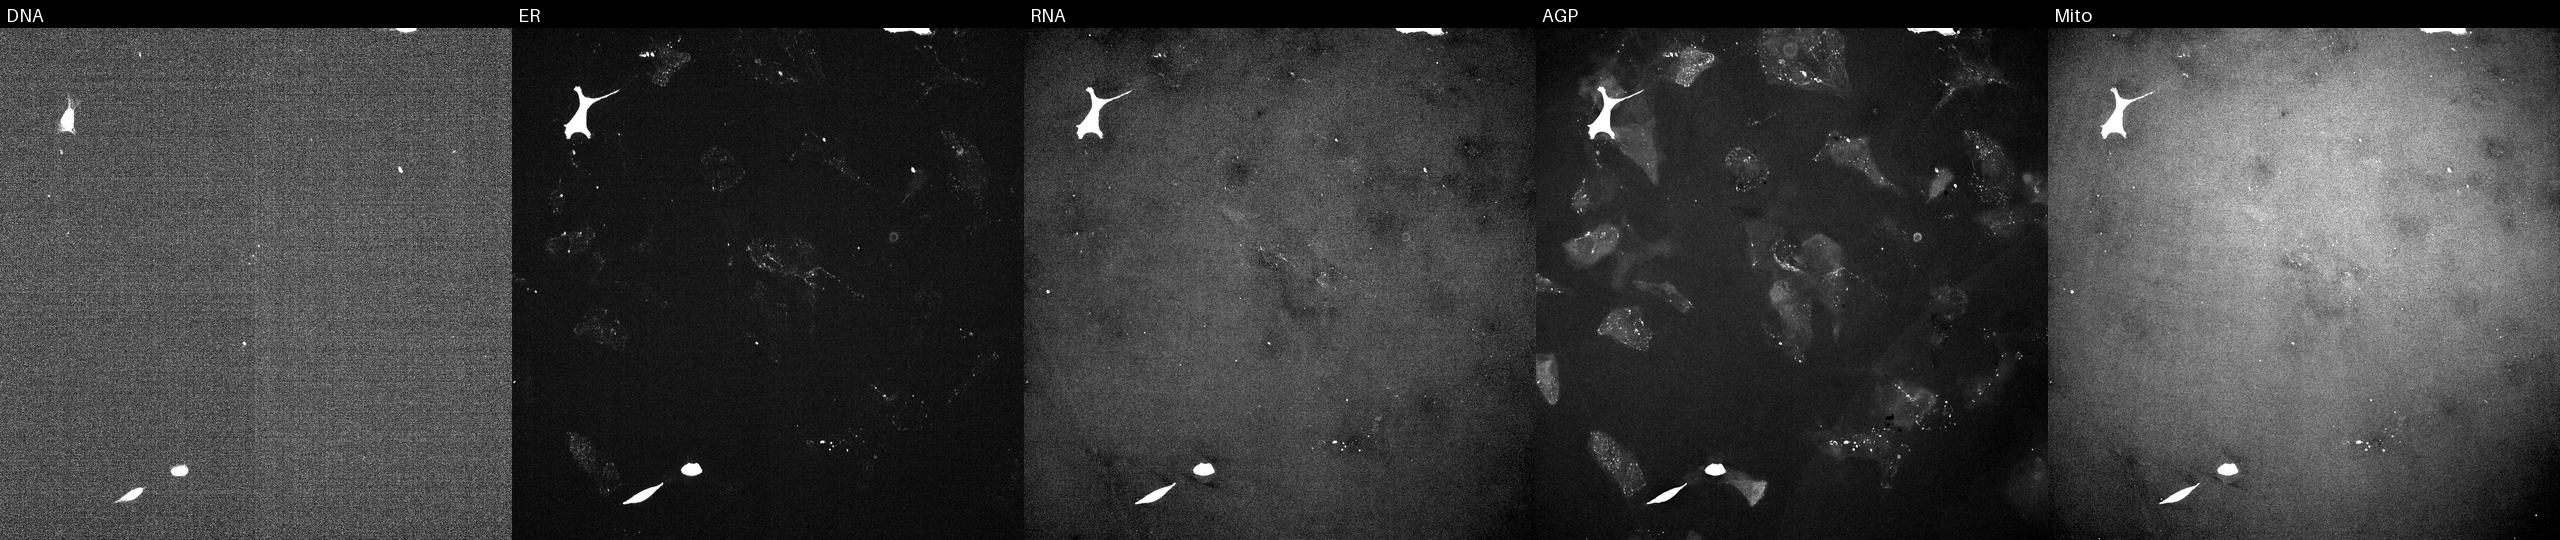
U2OS cells, Cell Painting assay, perturbed with a small-molecule compound (JUMP id JCP2022_084606). From left to right: Hoechst 33342, concanavalin A, SYTO 14, phalloidin and WGA, MitoTracker. Each panel is percentile-stretched 16-bit fluorescence. Source 5, plate ACPJUM012, well L06.